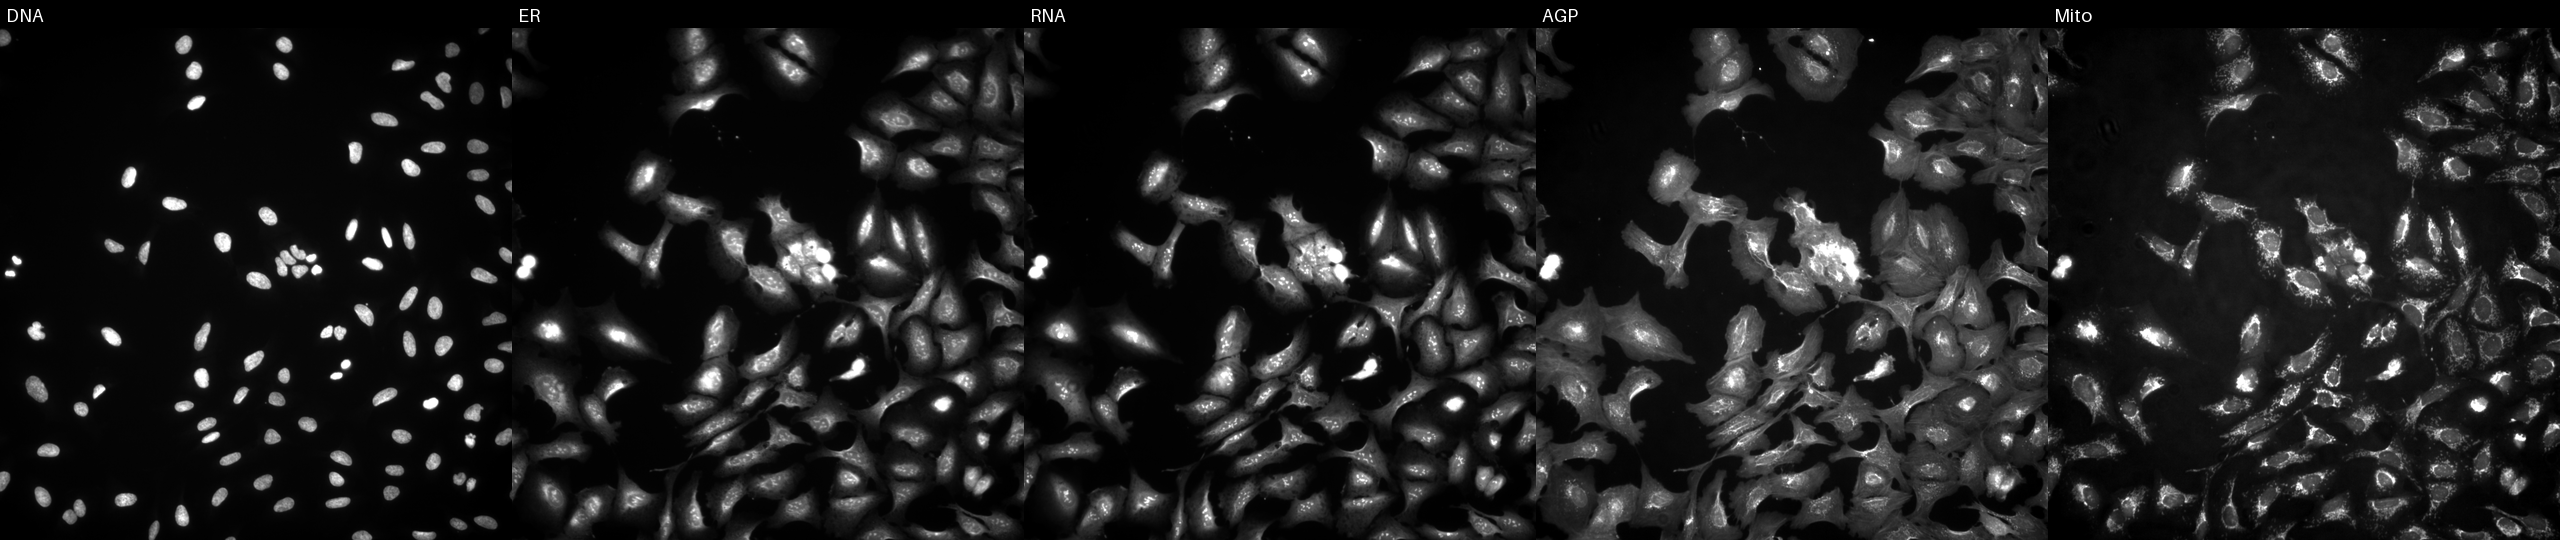
U2OS cells, Cell Painting assay, with ZNF587 overexpressed (ORF) (JUMP id JCP2022_912009). From left to right: DNA (nuclei); ER (endoplasmic reticulum); RNA (nucleoli and cytoplasmic RNA); AGP (actin cytoskeleton, Golgi, and plasma membrane); Mito (mitochondria). Each panel is percentile-stretched 16-bit fluorescence. Source 4, plate BR00123509, well F01.